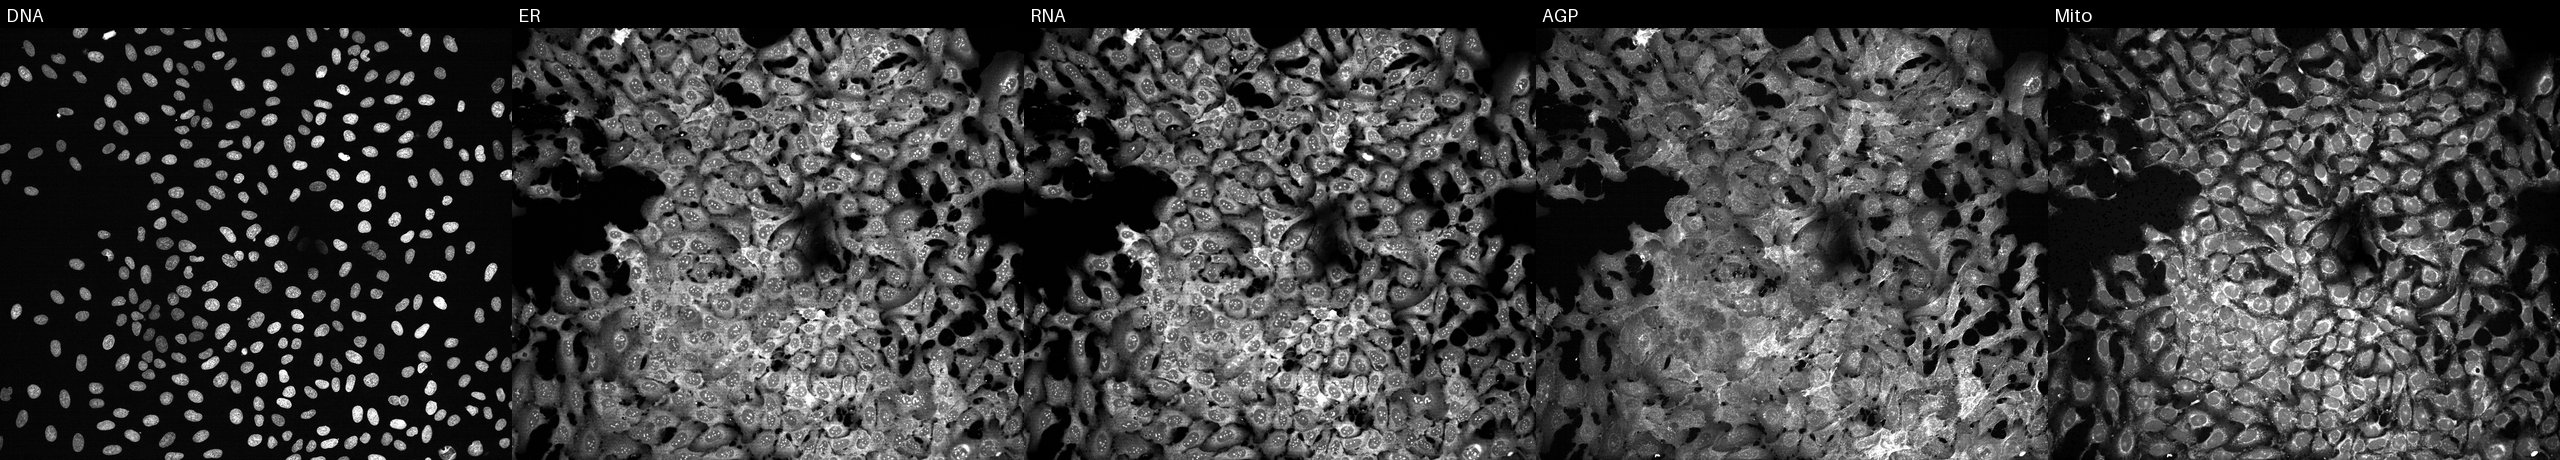
JUMP Cell Painting — CRISPR plate. U2OS cells treated with FK-866 (positive-control compound) (JUMP id JCP2022_046054). The five panels, left to right, show DNA, ER, RNA, AGP, and Mito.